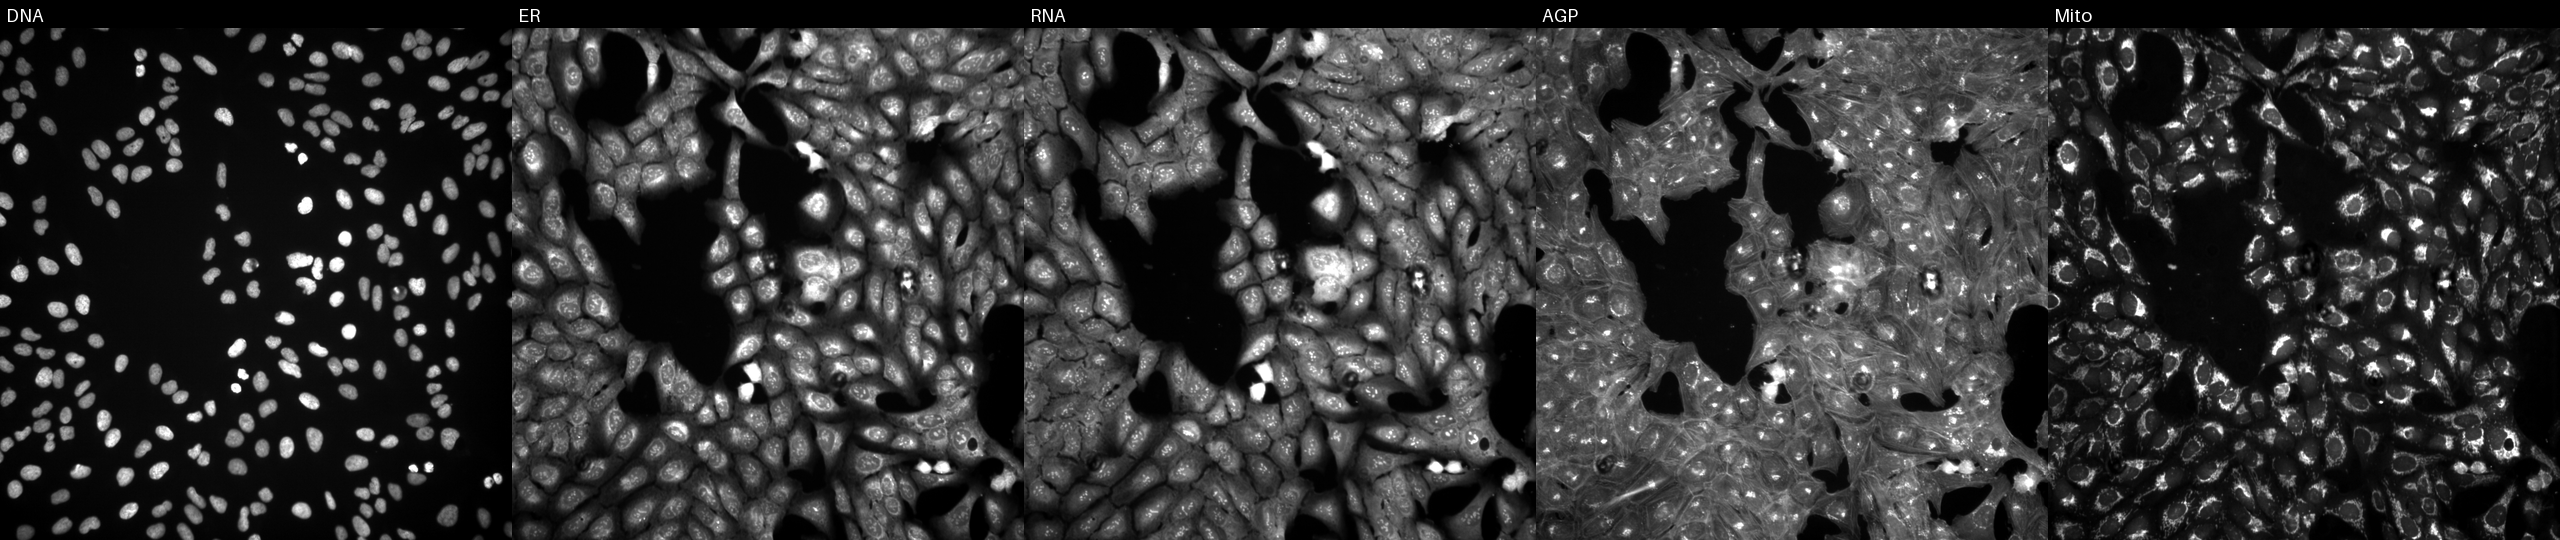
This image strip shows the five Cell Painting channels for a single field of U2OS cells exposed to a small-molecule compound (InChIKey IFKNJUOHPSTIPS-UHFFFAOYSA-N) (JUMP id JCP2022_034723). From left to right: DNA (nuclei); ER (endoplasmic reticulum); RNA (nucleoli and cytoplasmic RNA); AGP (actin cytoskeleton, Golgi, and plasma membrane); Mito (mitochondria).